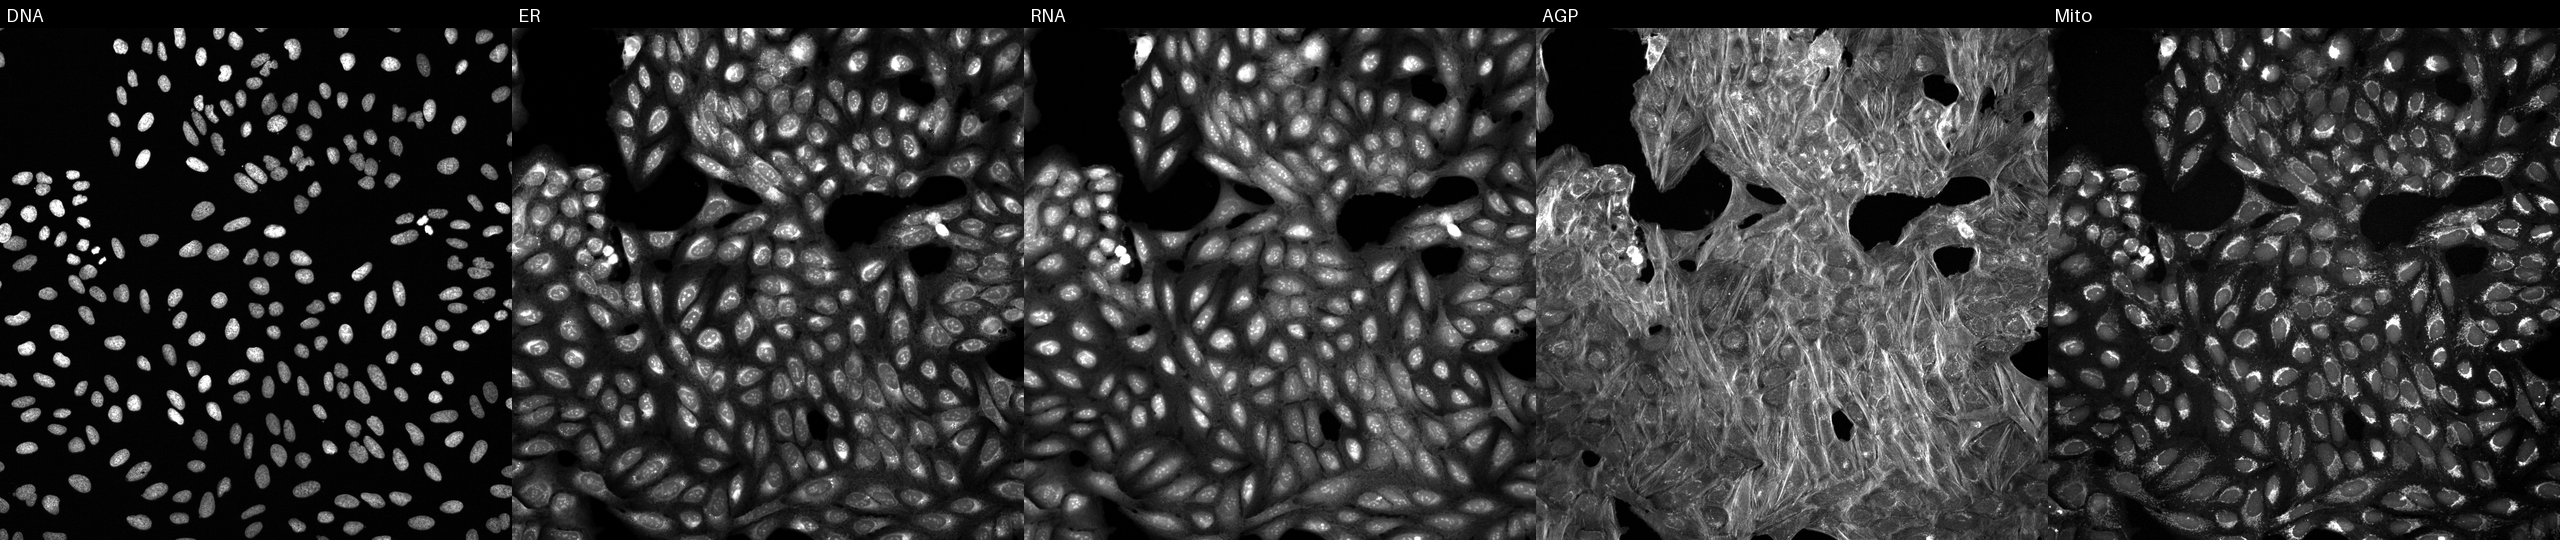
Panels show, left to right, DNA (nuclei); ER (endoplasmic reticulum); RNA (nucleoli and cytoplasmic RNA); AGP (actin cytoskeleton, Golgi, and plasma membrane); Mito (mitochondria). U2OS osteosarcoma cells exposed to DMSO alone as a negative control. Cell Painting assay, JUMP-CP dataset.